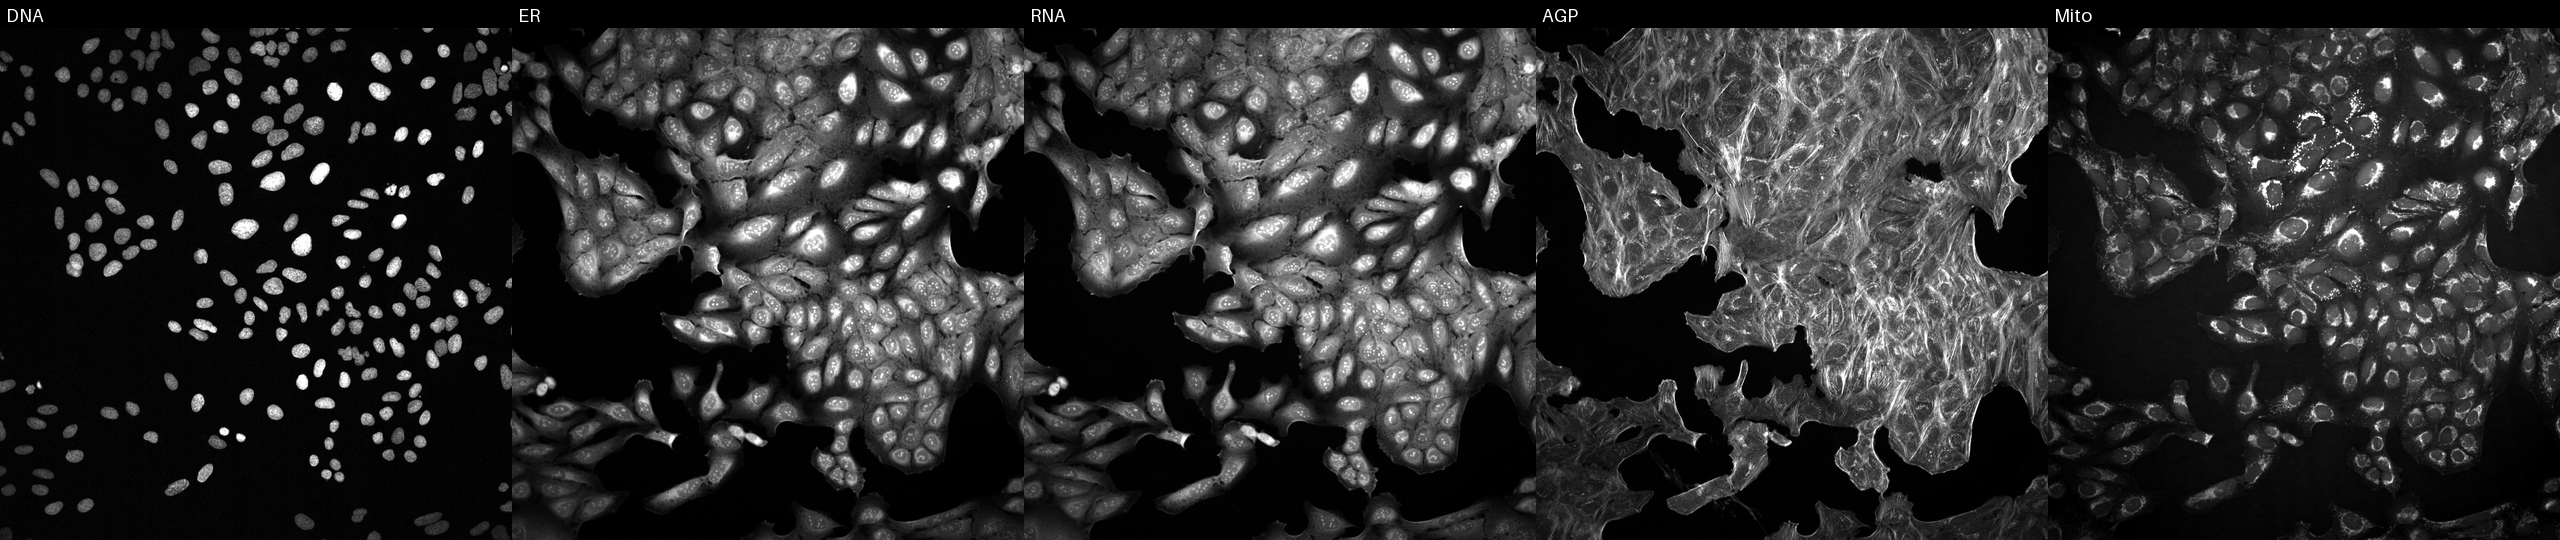
Five-channel Cell Painting image of U2OS cells with an unidentified perturbation (not annotated in JUMP metadata). Panels show, left to right, DNA (nuclei); ER (endoplasmic reticulum); RNA (nucleoli and cytoplasmic RNA); AGP (actin cytoskeleton, Golgi, and plasma membrane); Mito (mitochondria).